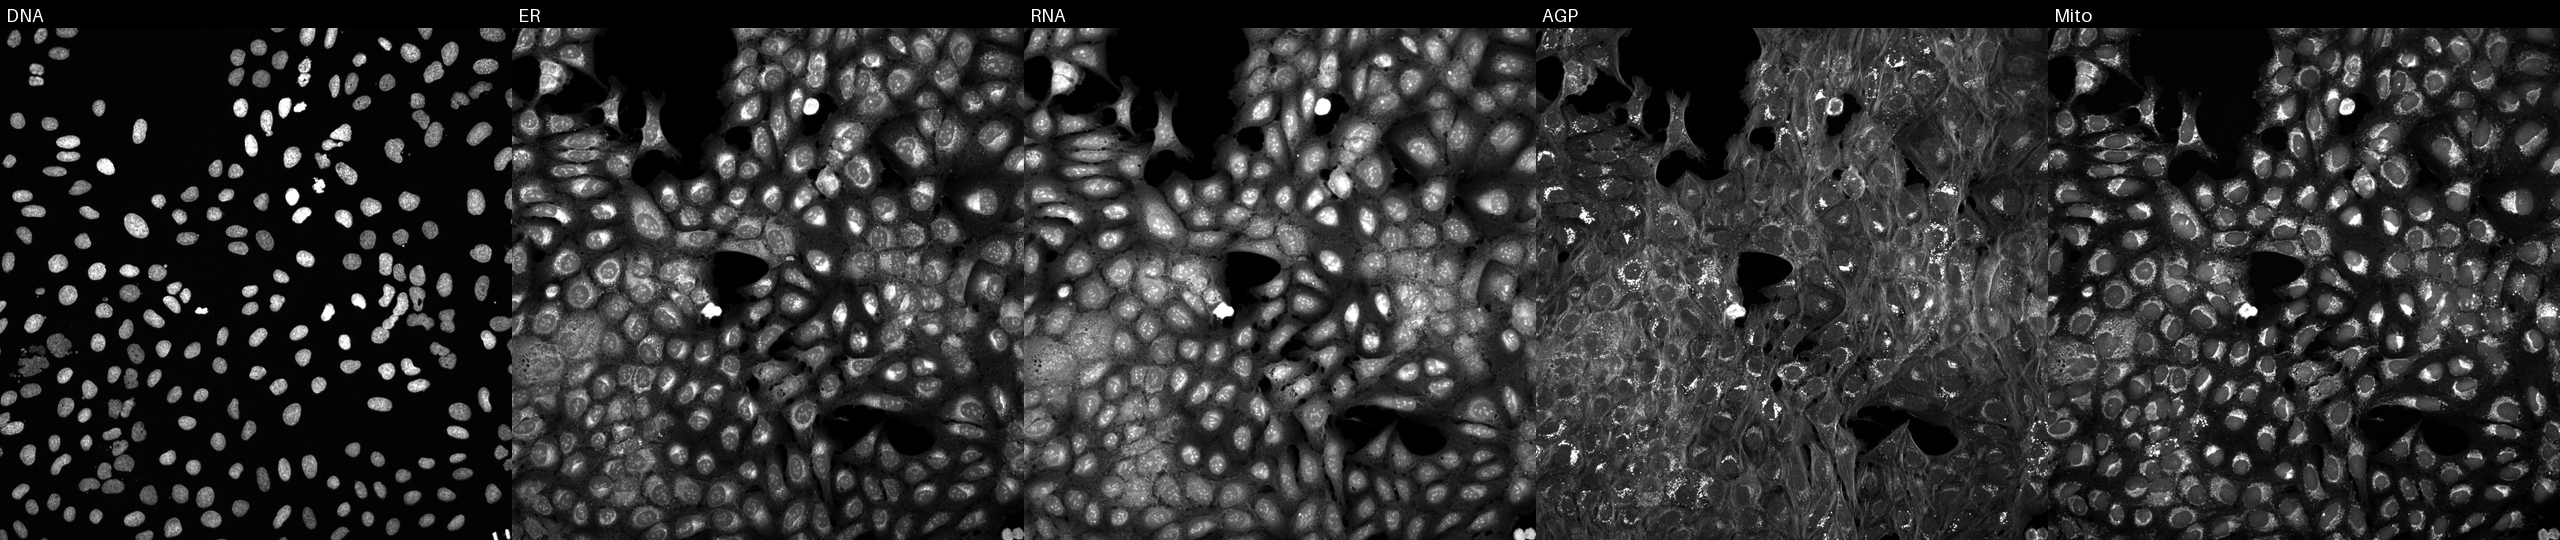
JUMP Cell Painting — TARGET2 plate. U2OS cells exposed to a small-molecule compound (InChIKey ZYVXTMKTGDARKR-UHFFFAOYSA-N) (JUMP id JCP2022_116560). Channels (left→right): DNA, ER, RNA, AGP, and Mito. Source 6, plate 110000294901, well J09.